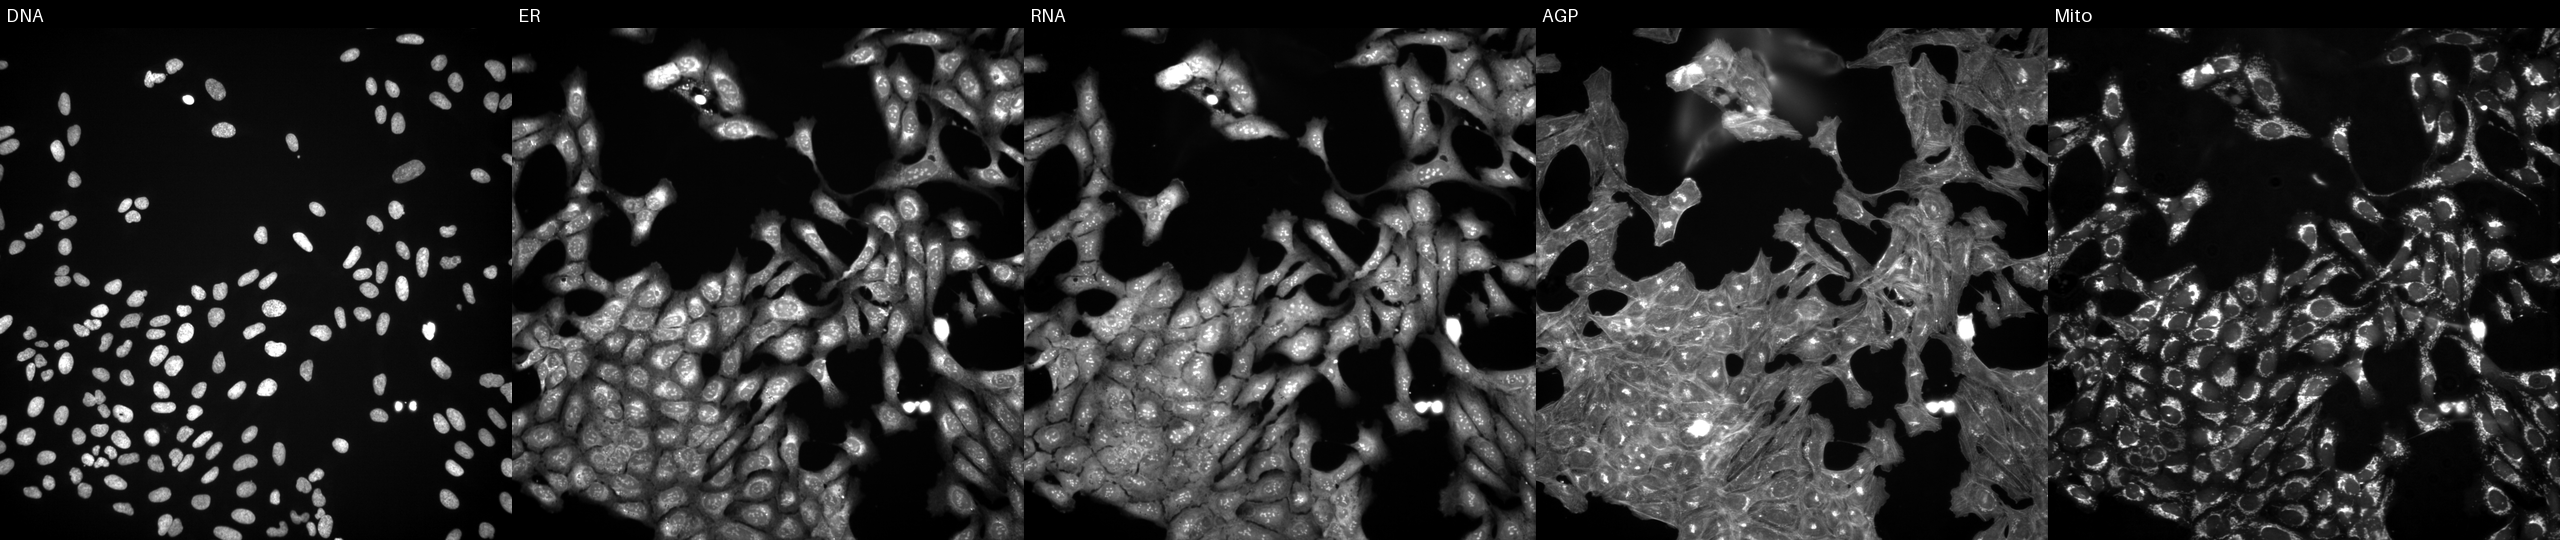
U2OS cells, Cell Painting assay, treated with a small-molecule compound. Channels (left→right): DNA, ER, RNA, AGP, and Mito. Each panel is percentile-stretched 16-bit fluorescence. Source 3, plate JCPQC051, well N15.